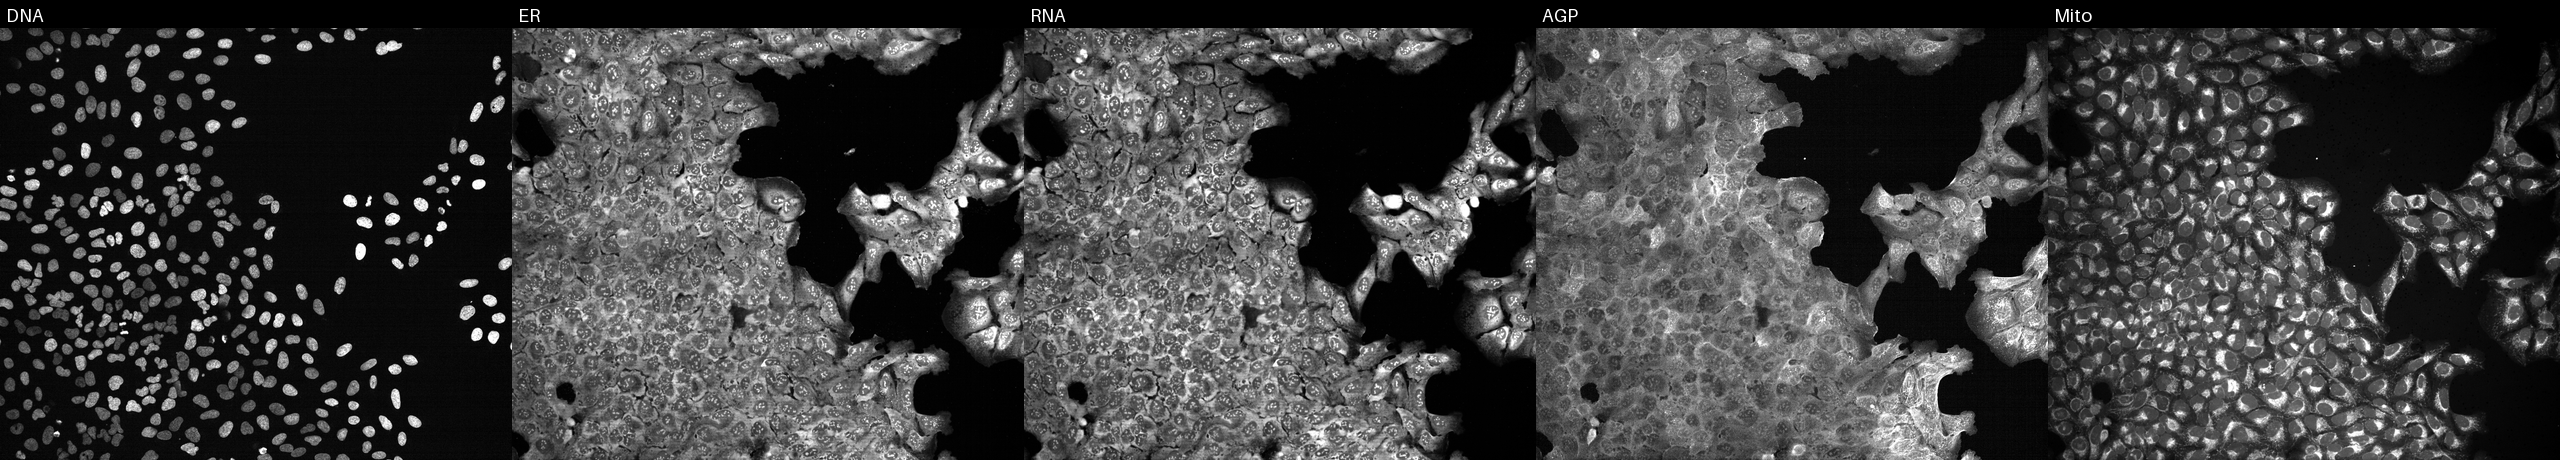
U2OS cells, Cell Painting assay, with a non-targeting CRISPR guide (negative control) (JUMP id JCP2022_800002). The five panels, left to right, show Hoechst 33342, concanavalin A, SYTO 14, phalloidin and WGA, MitoTracker. Each panel is percentile-stretched 16-bit fluorescence. Source 13, plate CP-CC9-R2-02, well J02.